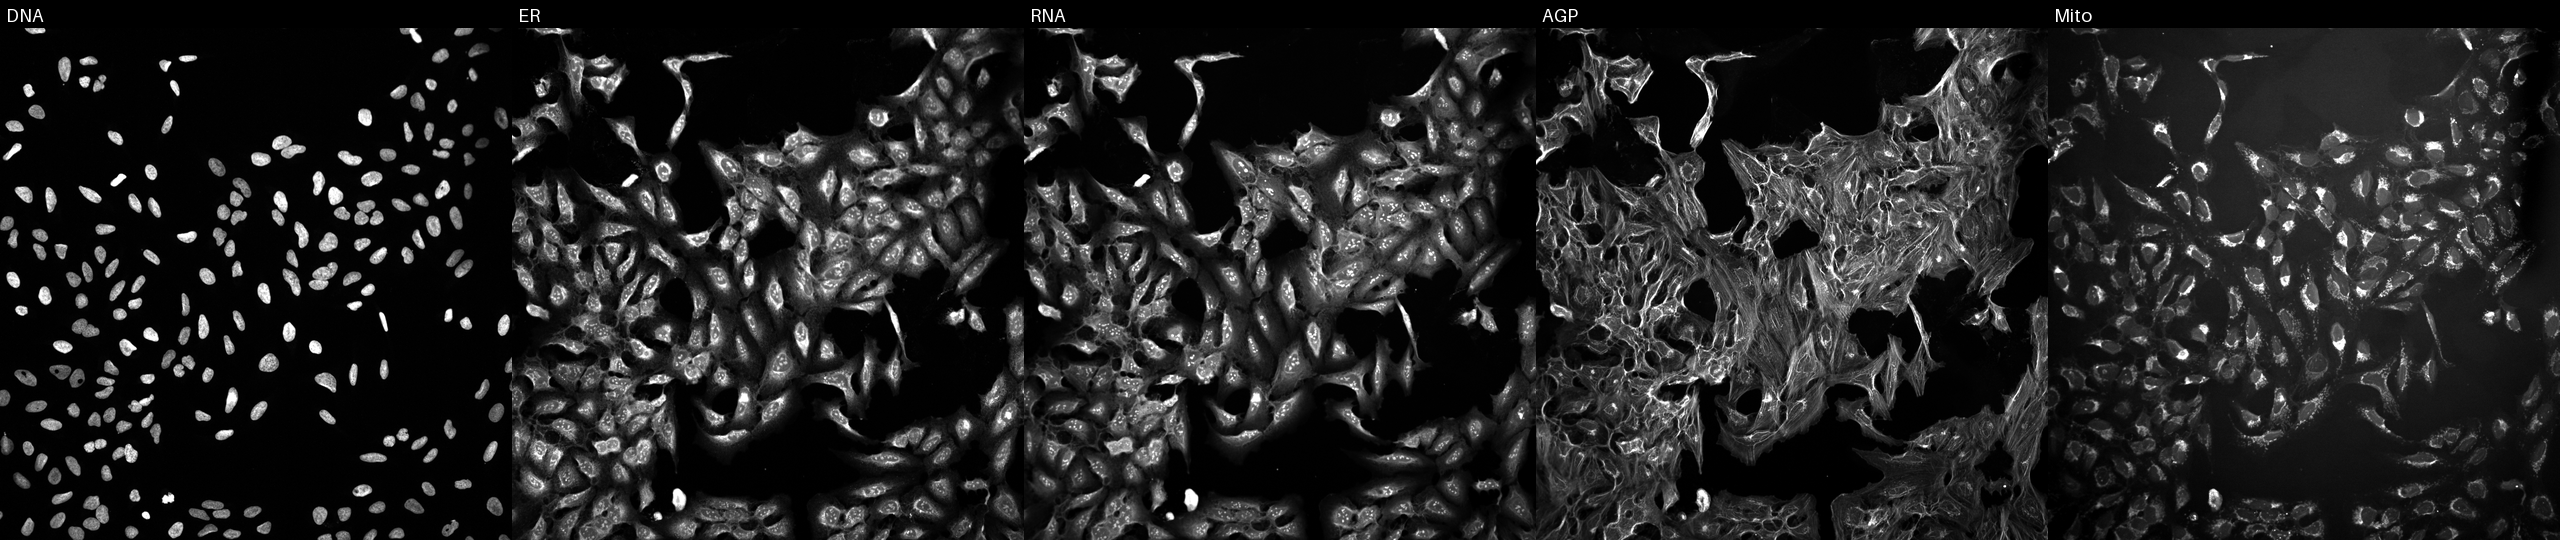
U2OS cells, Cell Painting assay, exposed to a small-molecule compound (InChIKey PDMUULPVBYQBBK-UHFFFAOYSA-N). Channels (left→right): DNA, ER, RNA, AGP, and Mito. Each panel is percentile-stretched 16-bit fluorescence. Source 10, plate Dest210727-153003, well B07.